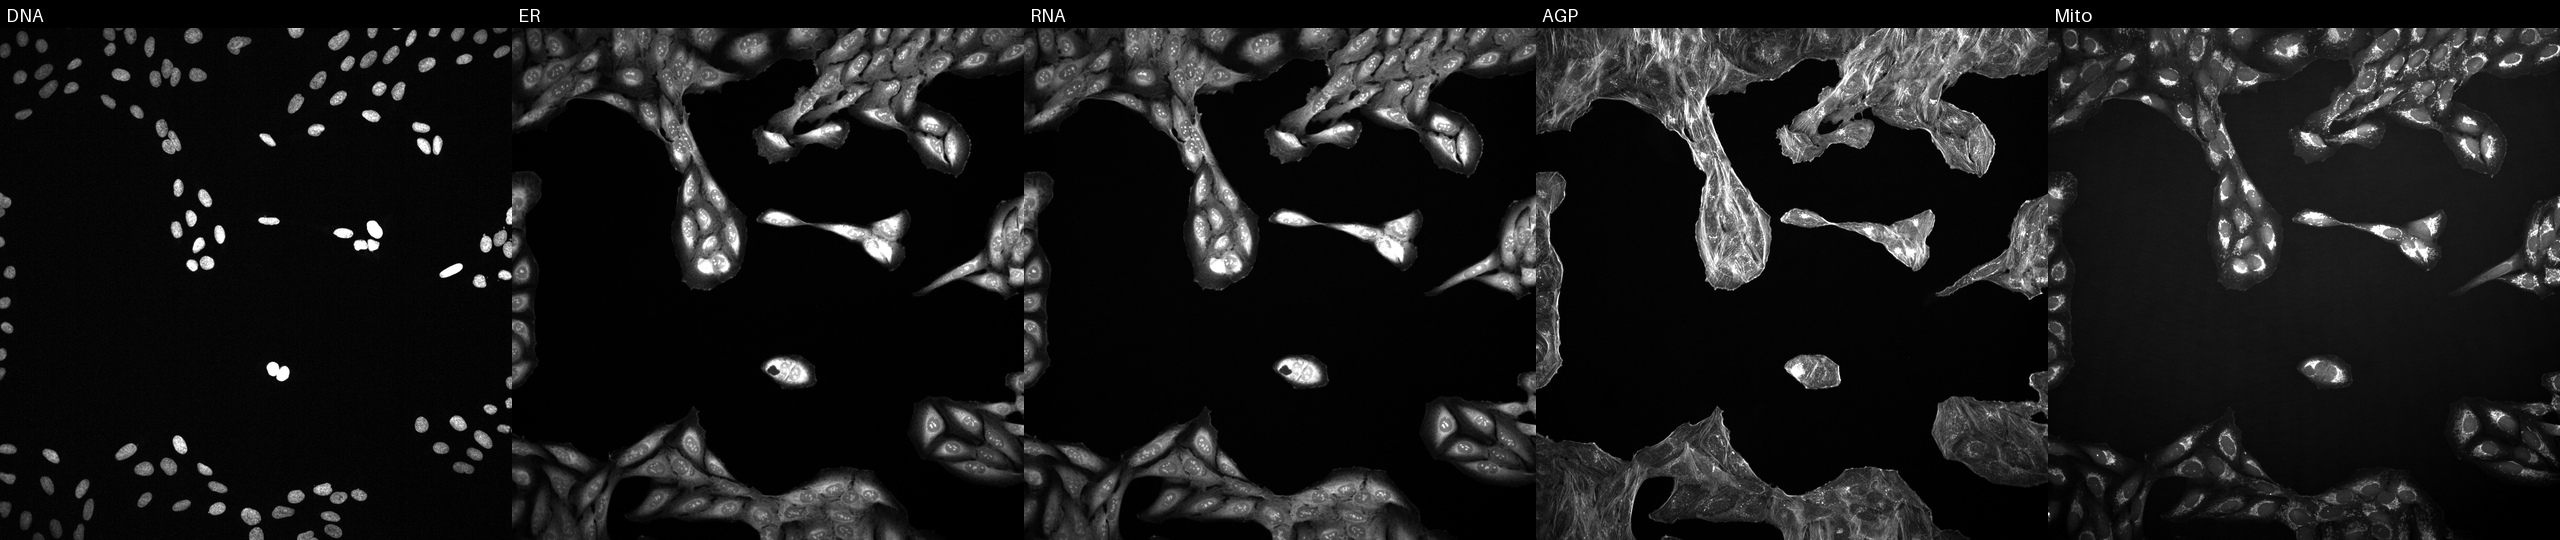
U2OS cells, Cell Painting assay, exposed to DMSO alone as a negative control (JUMP id JCP2022_033924). Channels (left→right): Hoechst 33342, concanavalin A, SYTO 14, phalloidin and WGA, MitoTracker. Each panel is percentile-stretched 16-bit fluorescence.